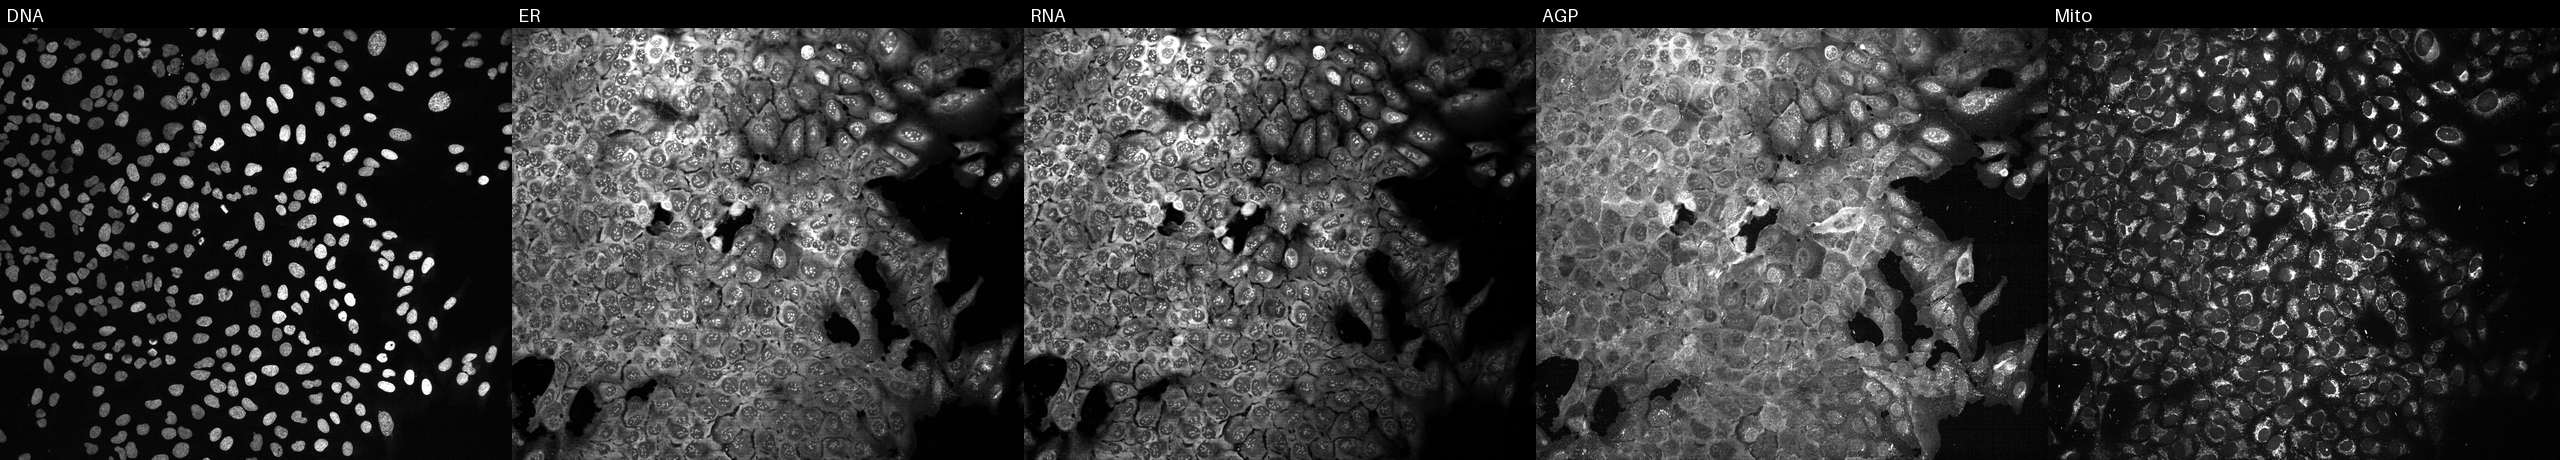
This image strip shows the five Cell Painting channels for a single field of U2OS cells with a non-targeting CRISPR guide (negative control). From left to right: DNA, ER, RNA, AGP, and Mito. Source 13, plate CP-CC9-R3-01, well M02.